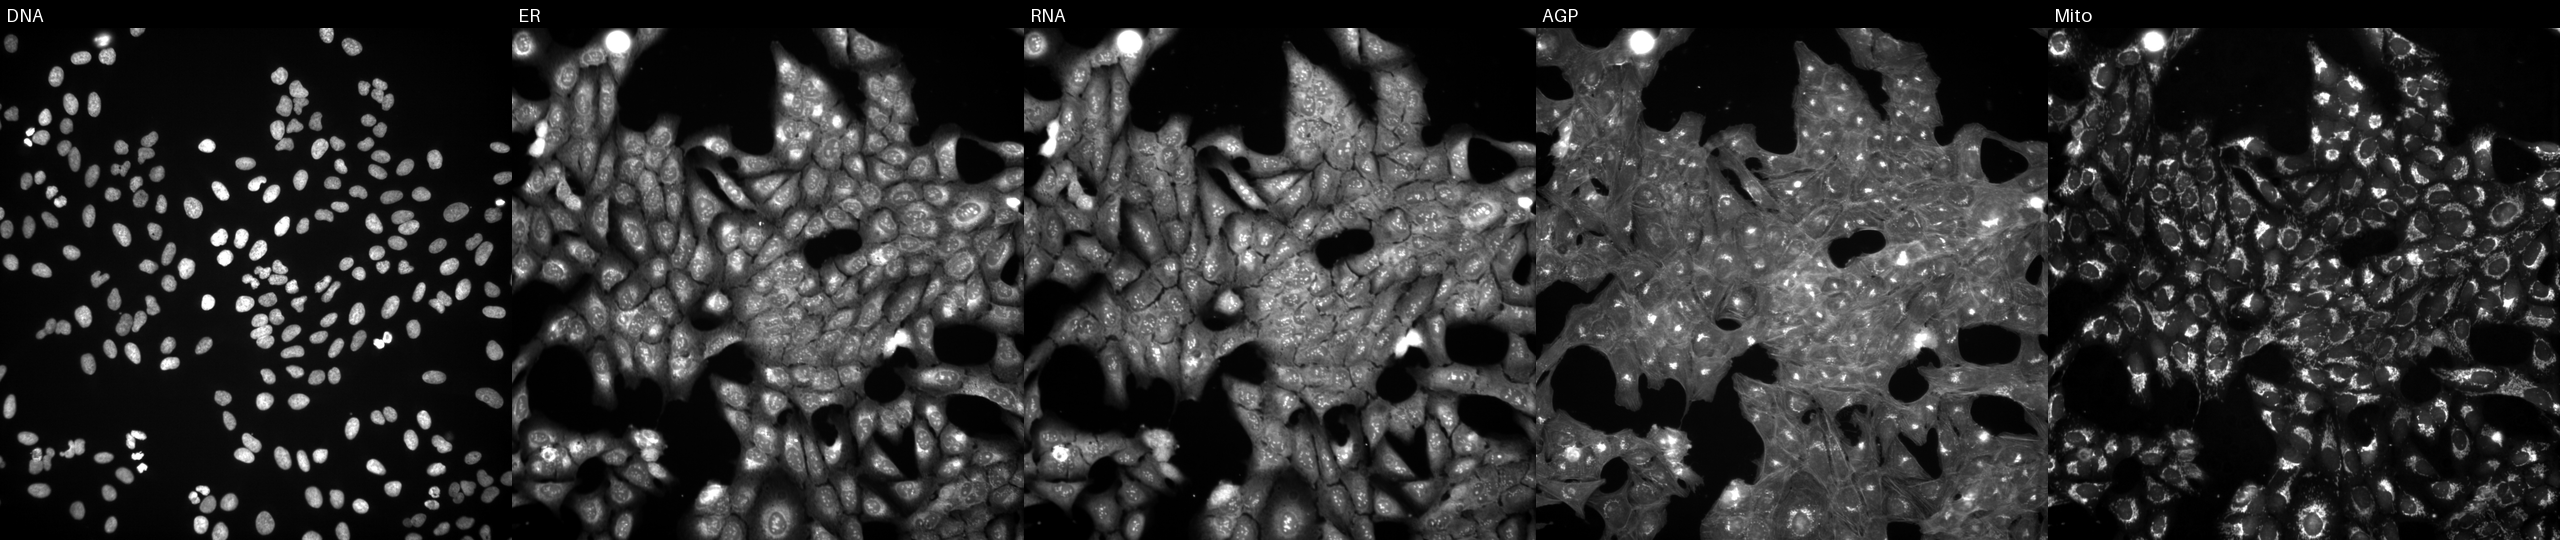
This image strip shows the five Cell Painting channels for a single field of U2OS cells perturbed with a small-molecule compound (InChIKey NYTKLIYWASXJRJ-UHFFFAOYSA-N) (JUMP id JCP2022_062227). Channels (left→right): DNA, ER, RNA, AGP, and Mito.